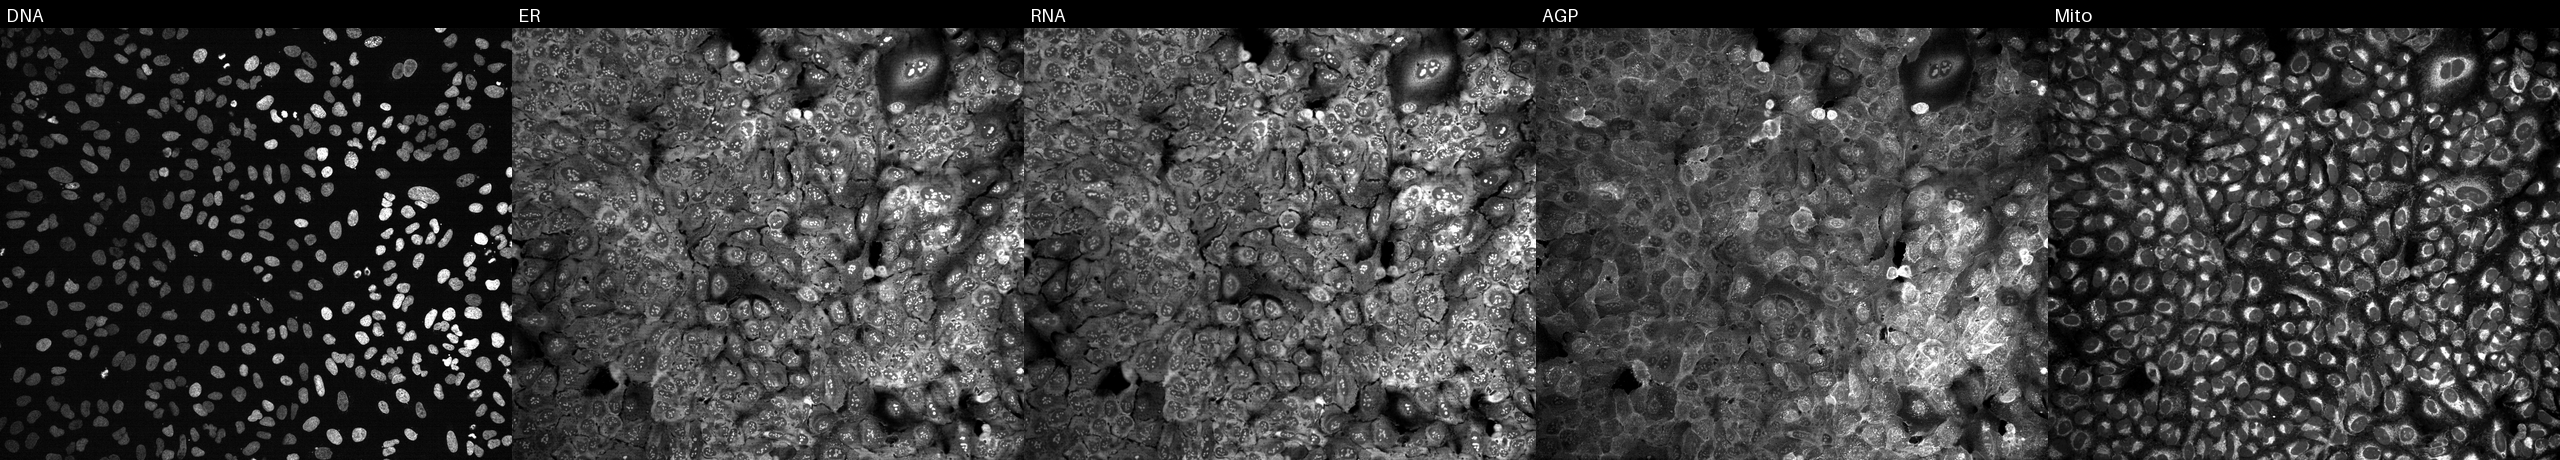
Five-channel Cell Painting image of U2OS cells with PDHX knocked out by CRISPR (JUMP id JCP2022_805015). From left to right: DNA, ER, RNA, AGP, and Mito.